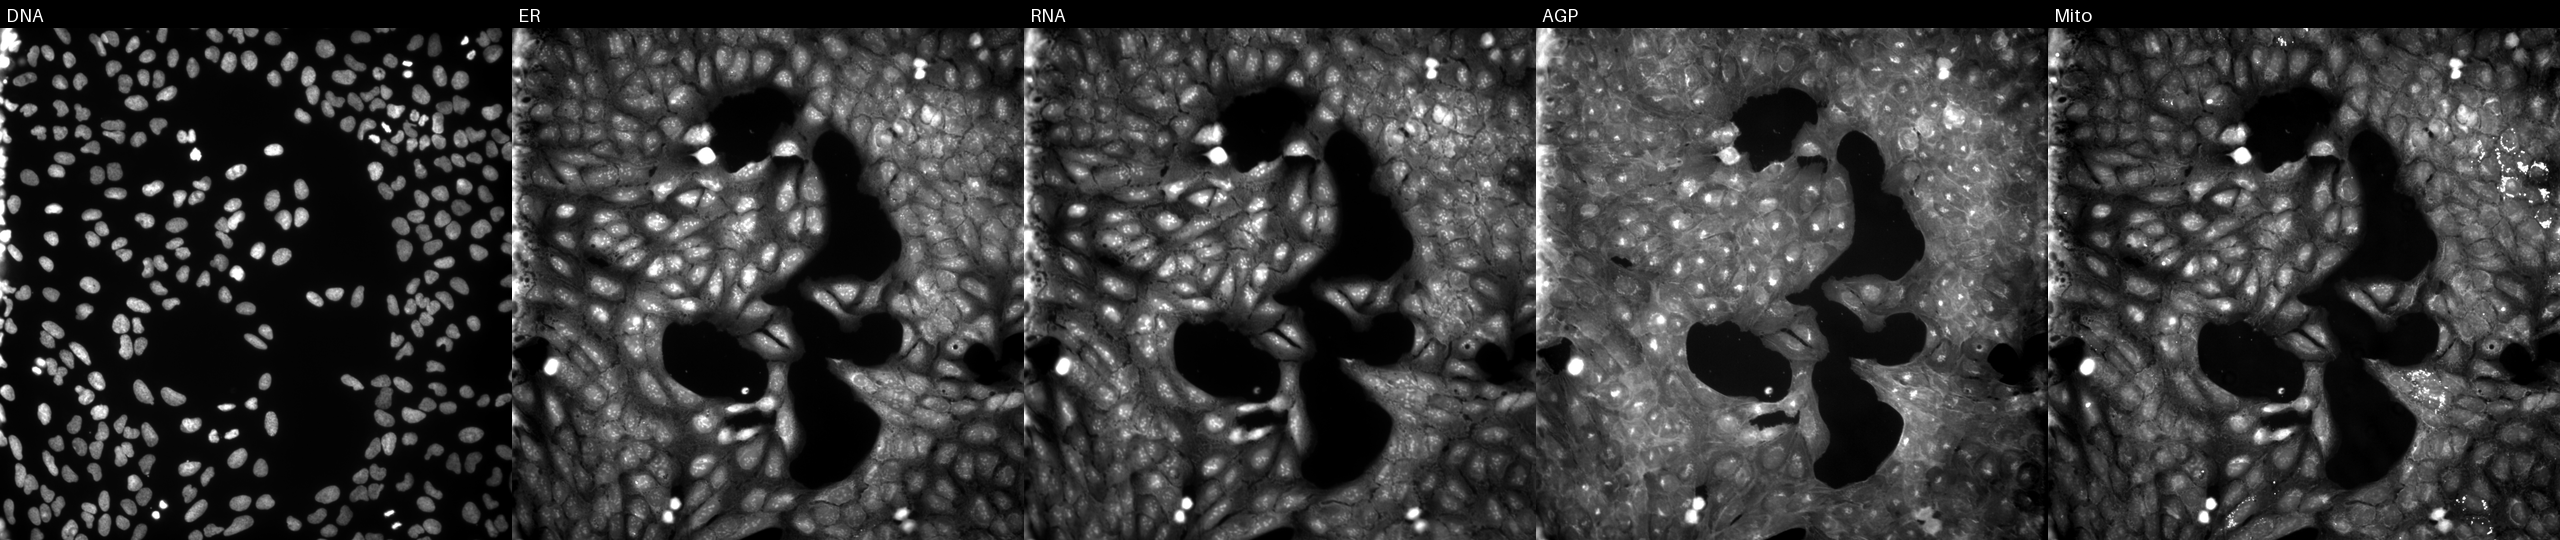
High-content fluorescence microscopy (Cell Painting). Cell line: U2OS. Perturbation: treated with a small-molecule compound (InChIKey USFUDUTYKQBIQO-UHFFFAOYSA-N) (JUMP id JCP2022_091203). Panels show, left to right, DNA, ER, RNA, AGP, and Mito.